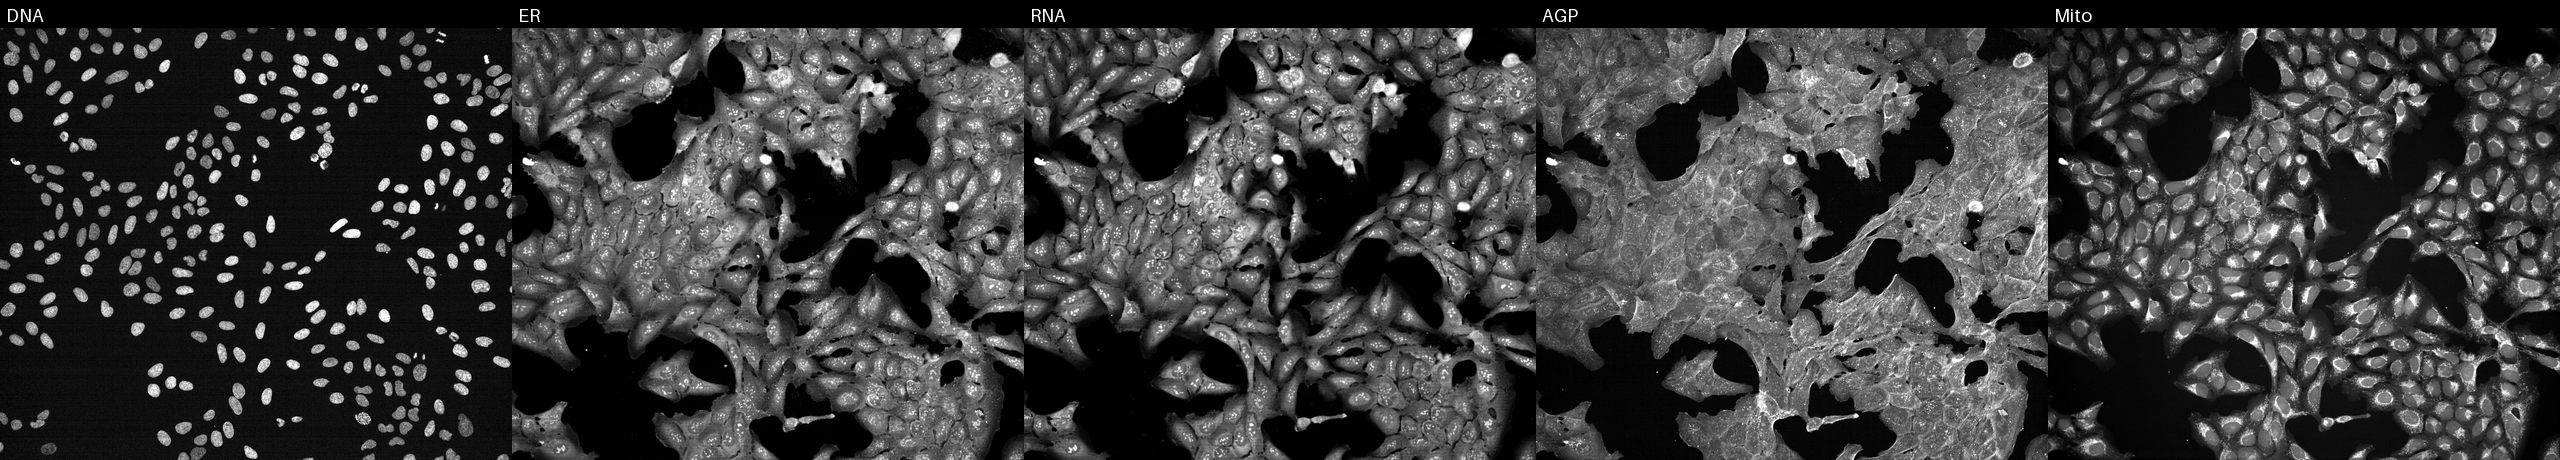
JUMP Cell Painting — TARGET2 plate. U2OS cells exposed to DMSO alone as a negative control (JUMP id JCP2022_033924). From left to right: Hoechst 33342, concanavalin A, SYTO 14, phalloidin and WGA, MitoTracker.